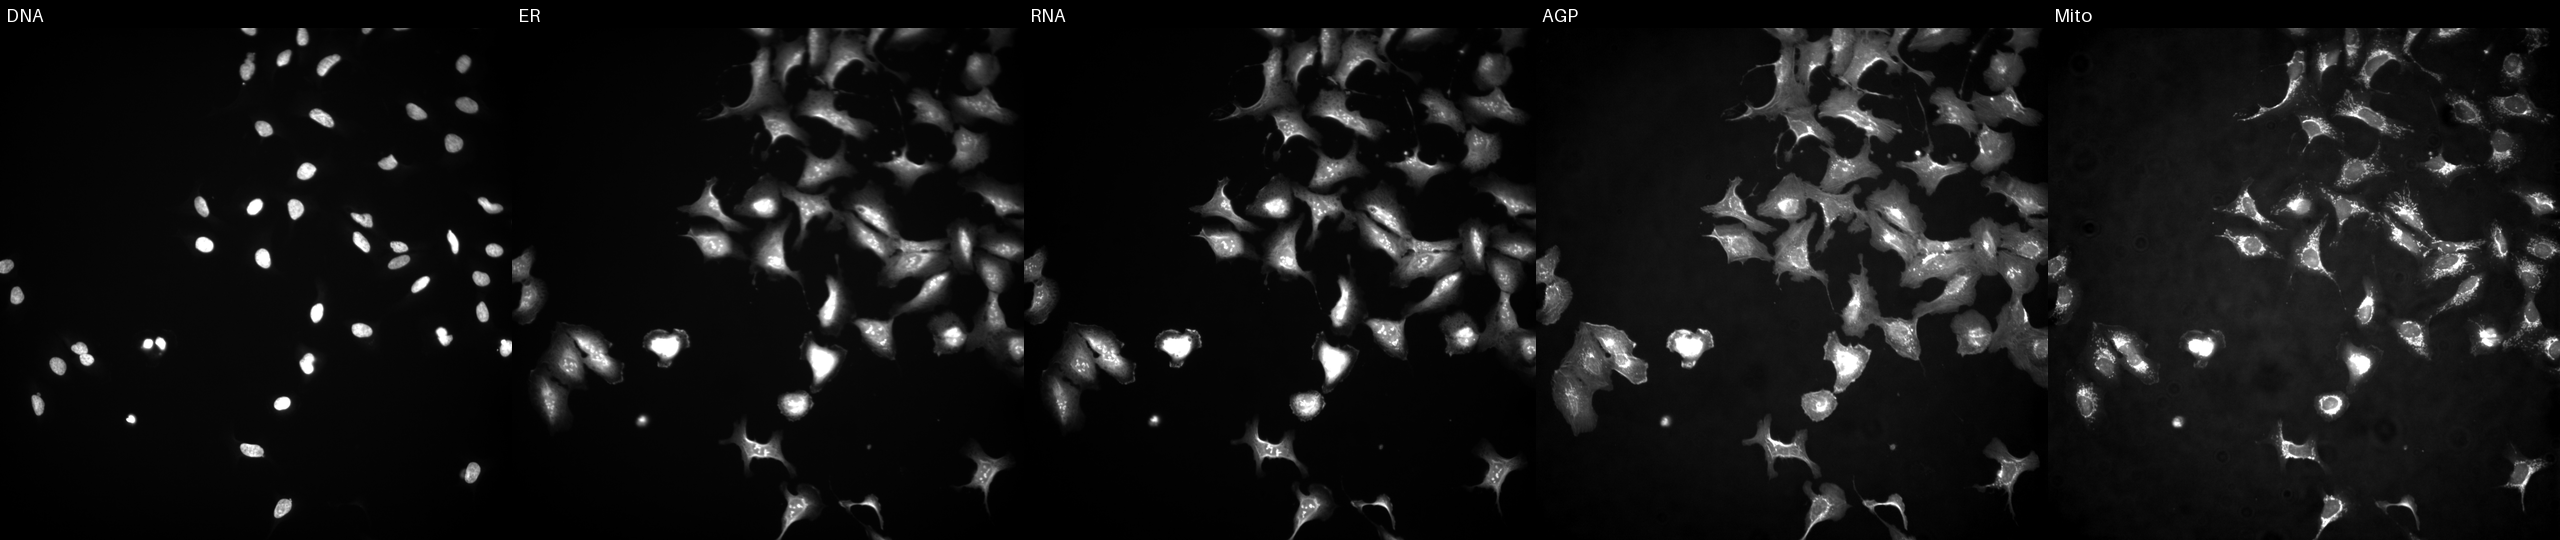
U2OS cells, Cell Painting assay, overexpressing ZNF169 via ORF transduction. From left to right: DNA (nuclei); ER (endoplasmic reticulum); RNA (nucleoli and cytoplasmic RNA); AGP (actin cytoskeleton, Golgi, and plasma membrane); Mito (mitochondria). Each panel is percentile-stretched 16-bit fluorescence. Source 4, plate BR00117035, well D07.